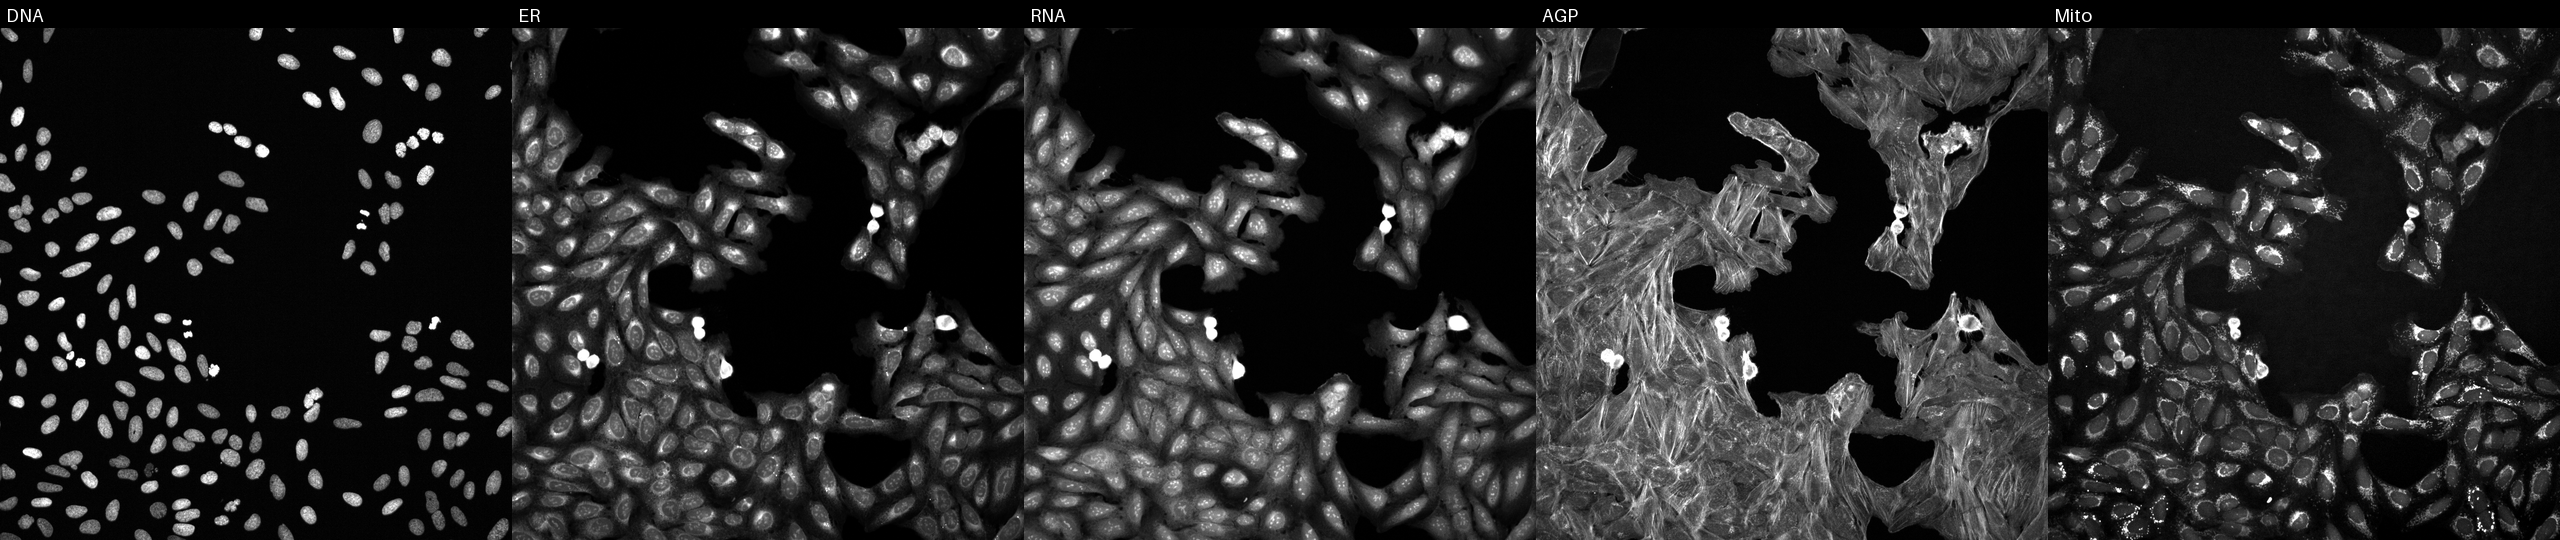
Five-channel Cell Painting image of U2OS cells treated with a small-molecule compound [SMILES: N=C(NCc1ccccc1)NC(=O)c1nc(Cl)c(=N)[nH]c1N] (JUMP id JCP2022_047559). Panels show, left to right, Hoechst 33342, concanavalin A, SYTO 14, phalloidin and WGA, MitoTracker. Source 6, plate 110000293081, well B21.